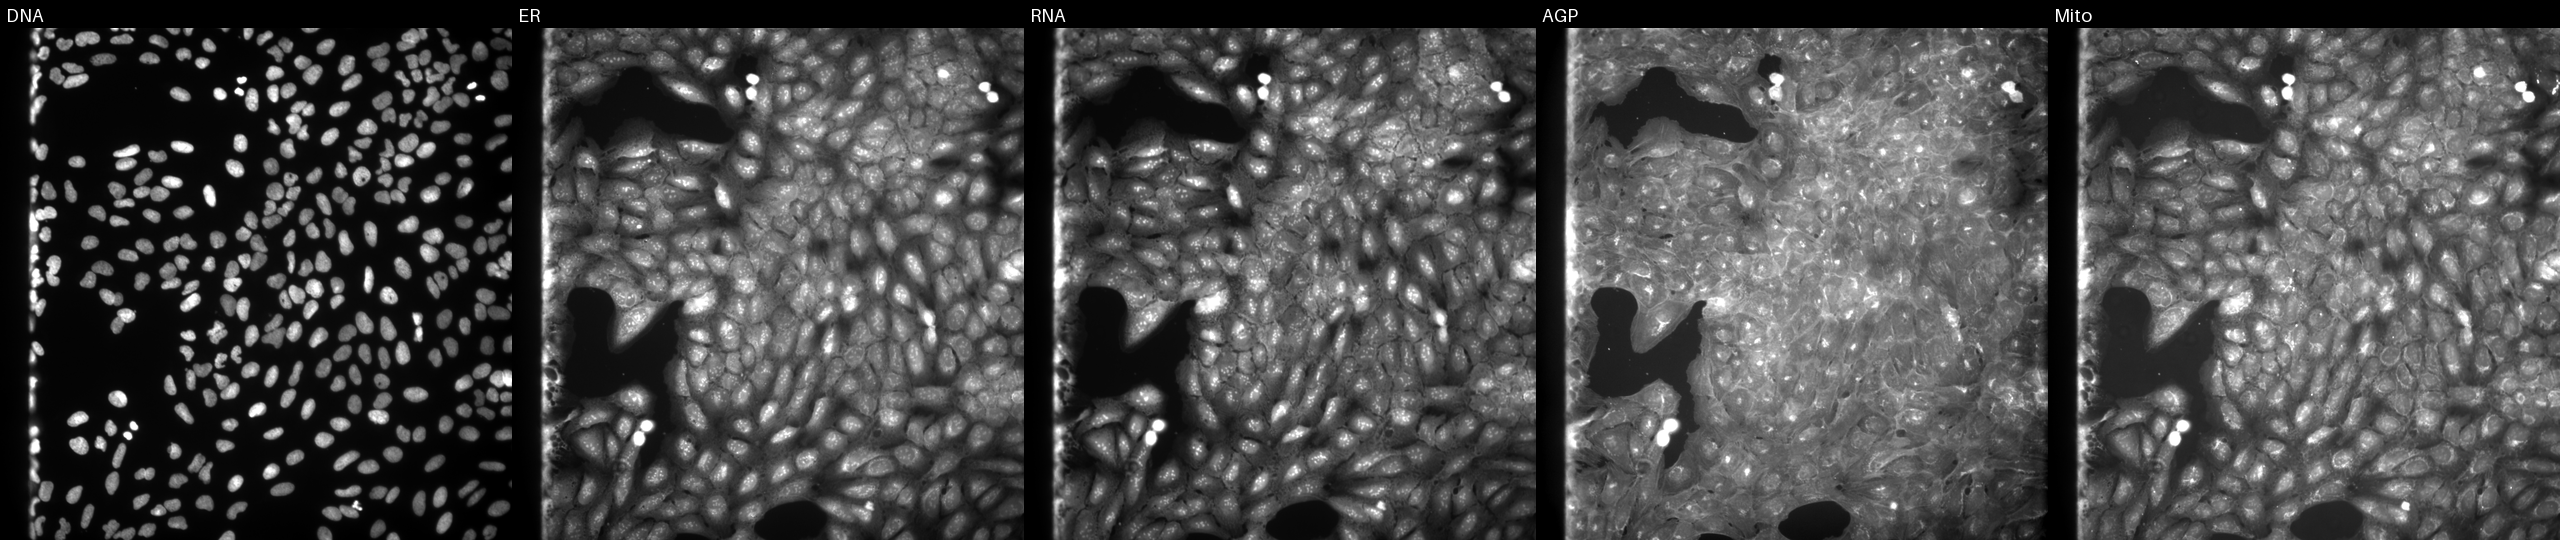
JUMP Cell Painting — COMPOUND plate. U2OS cells treated with a small-molecule compound (InChIKey DALCTXZKCKJGQE-UHFFFAOYSA-N) (JUMP id JCP2022_014666). Panels show, left to right, Hoechst 33342, concanavalin A, SYTO 14, phalloidin and WGA, MitoTracker. Source 9, plate GR00003382, well C10.